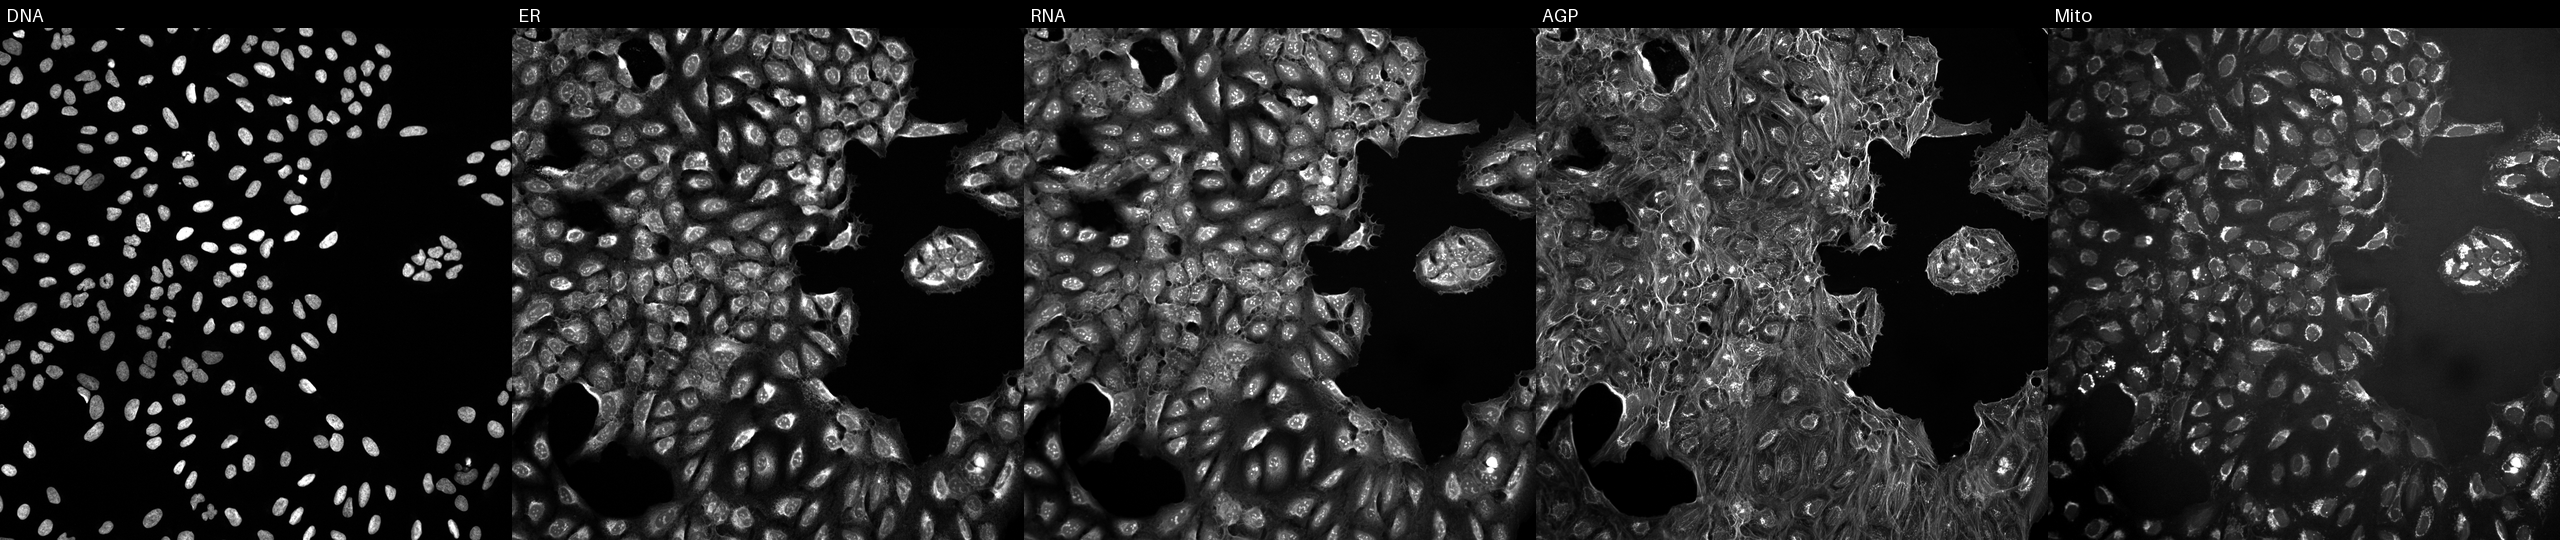
This image strip shows the five Cell Painting channels for a single field of U2OS cells in an empty control well (no perturbation). Panels show, left to right, DNA (nuclei); ER (endoplasmic reticulum); RNA (nucleoli and cytoplasmic RNA); AGP (actin cytoskeleton, Golgi, and plasma membrane); Mito (mitochondria).